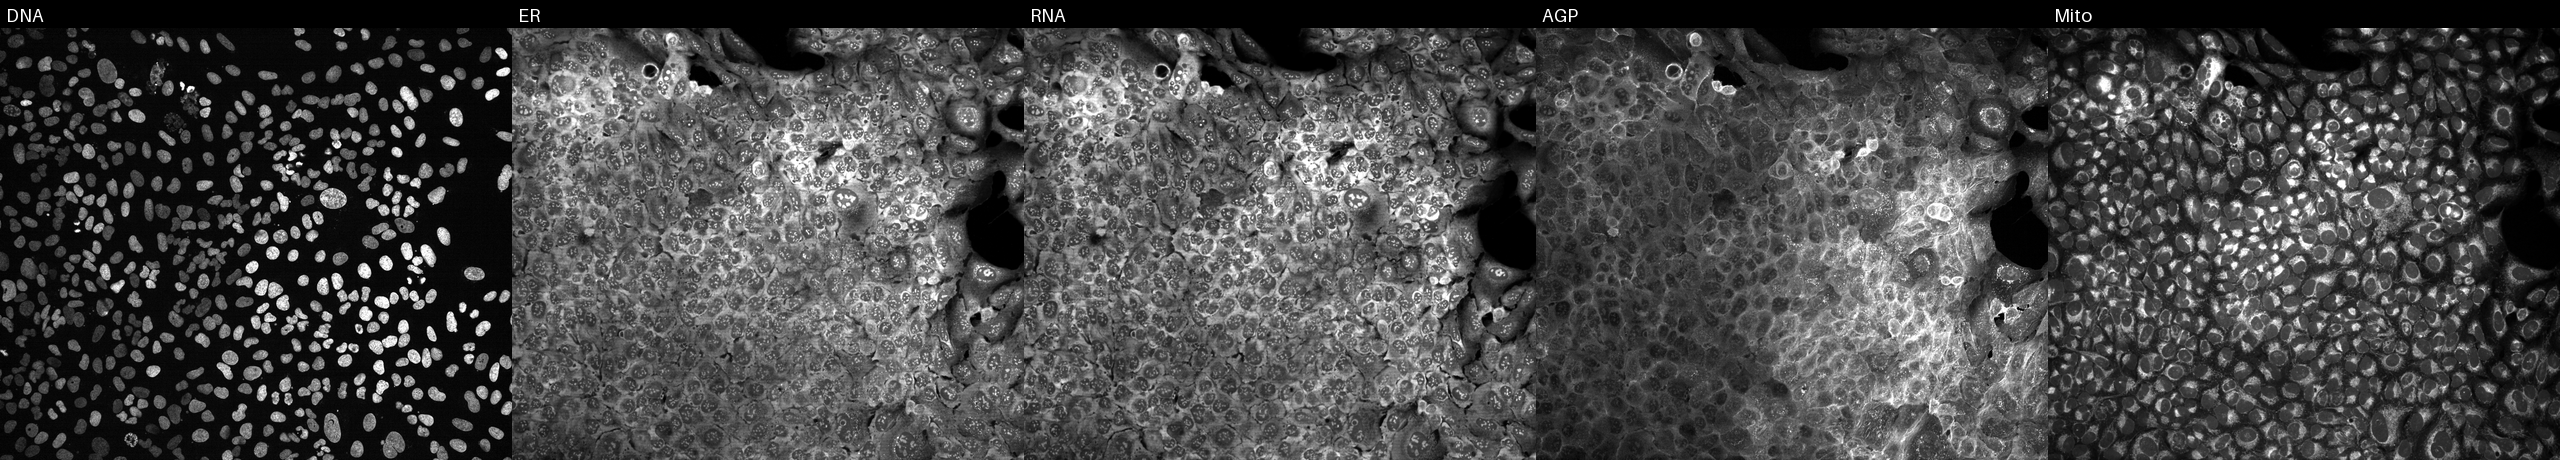
This image strip shows the five Cell Painting channels for a single field of U2OS cells CRISPR-edited to disrupt ABHD14B (JUMP id JCP2022_800070). The five panels, left to right, show DNA, ER, RNA, AGP, and Mito.